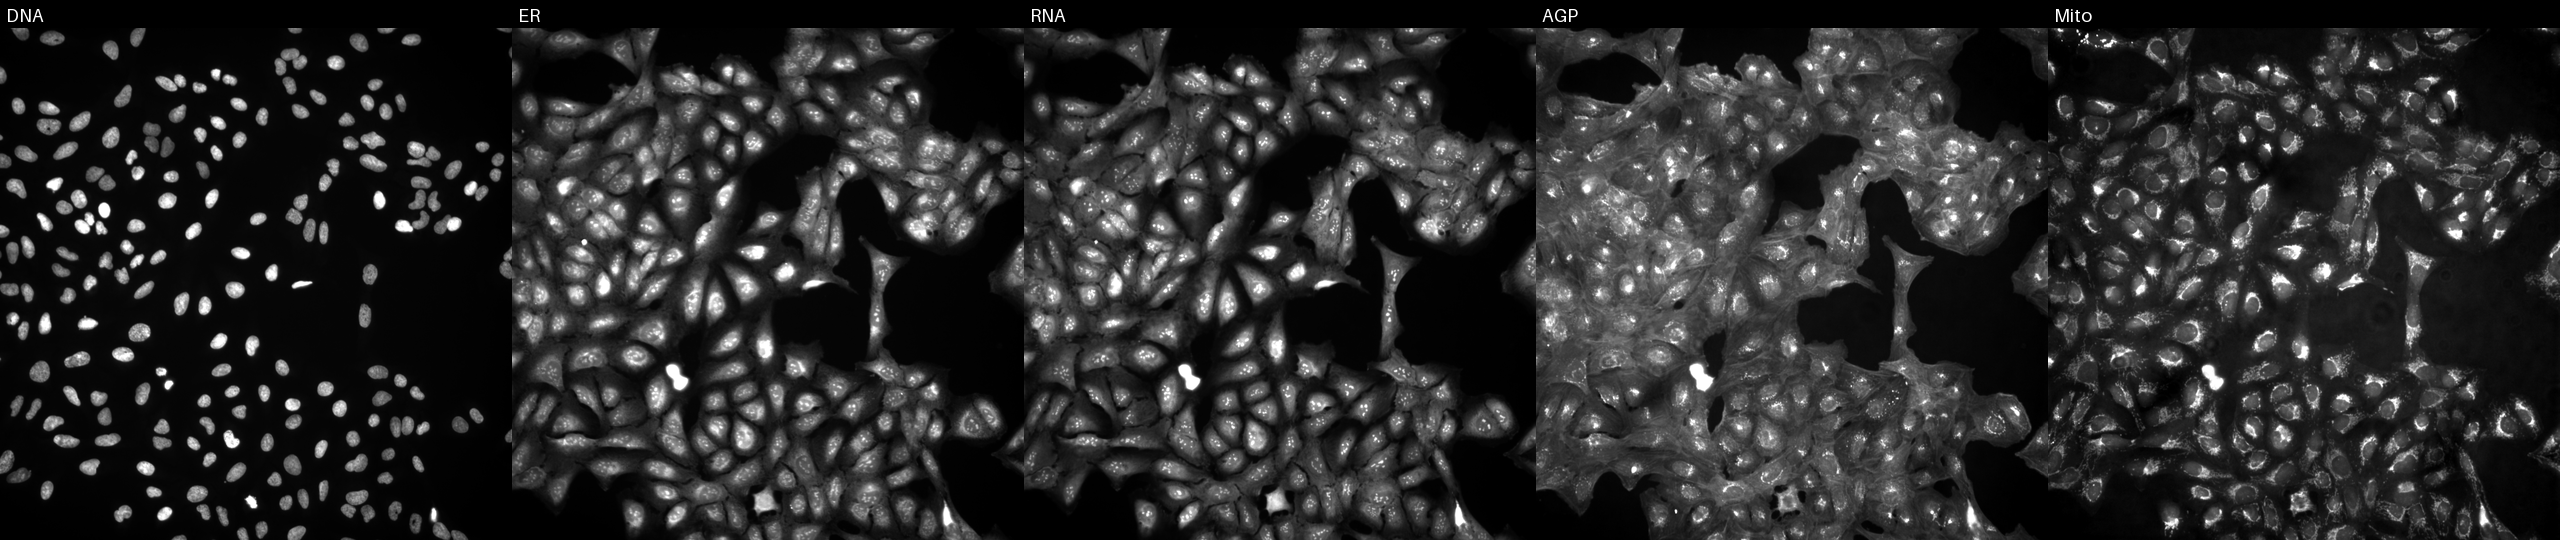
U2OS cells, Cell Painting assay, untreated (empty-well control). The five panels, left to right, show DNA, ER, RNA, AGP, and Mito. Each panel is percentile-stretched 16-bit fluorescence.